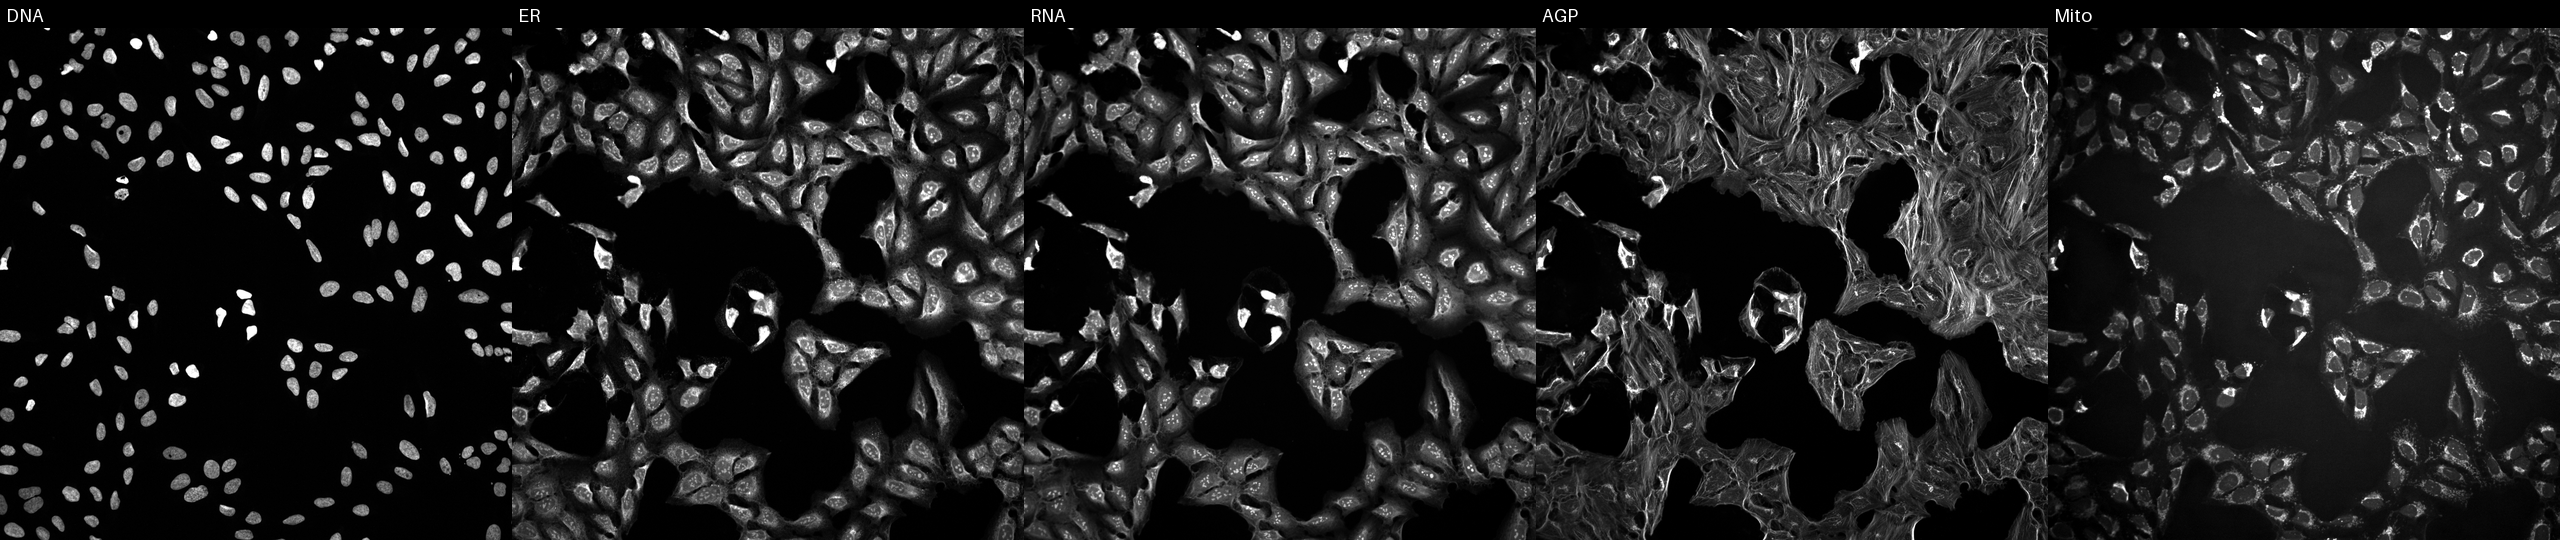
JUMP Cell Painting — TARGET2 plate. U2OS cells exposed to a small-molecule compound (InChIKey ZZZRUAITSXLWBH-UHFFFAOYSA-N) (JUMP id JCP2022_116749). Channels (left→right): DNA (nuclei); ER (endoplasmic reticulum); RNA (nucleoli and cytoplasmic RNA); AGP (actin cytoskeleton, Golgi, and plasma membrane); Mito (mitochondria).